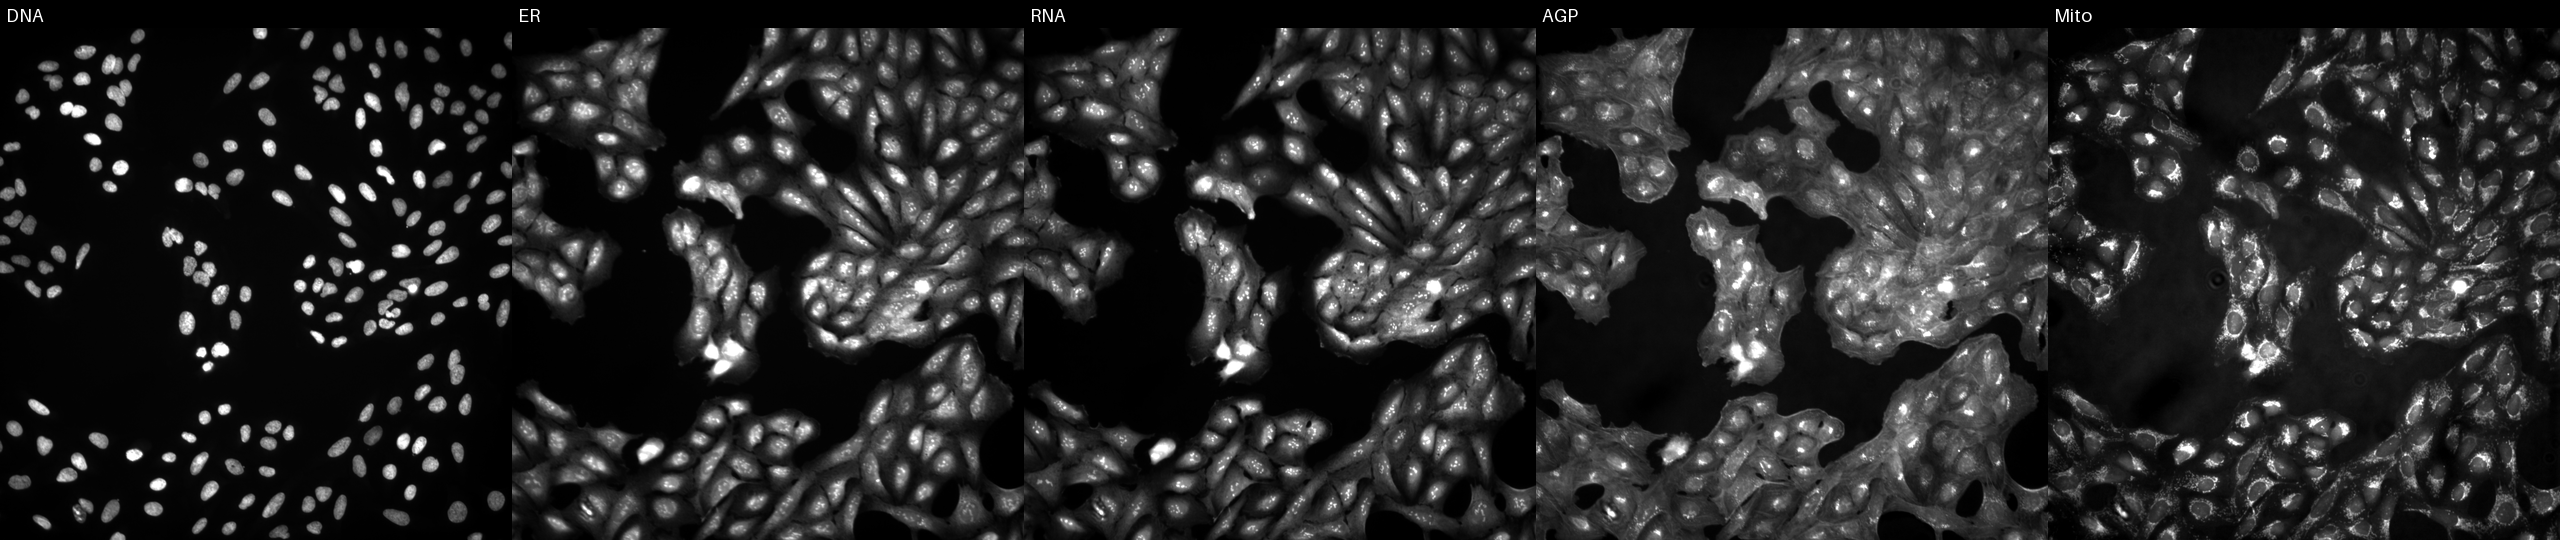
JUMP Cell Painting — ORF plate. U2OS cells in an empty control well (no perturbation). Panels show, left to right, DNA (nuclei); ER (endoplasmic reticulum); RNA (nucleoli and cytoplasmic RNA); AGP (actin cytoskeleton, Golgi, and plasma membrane); Mito (mitochondria). Source 4, plate BR00123946, well N02.